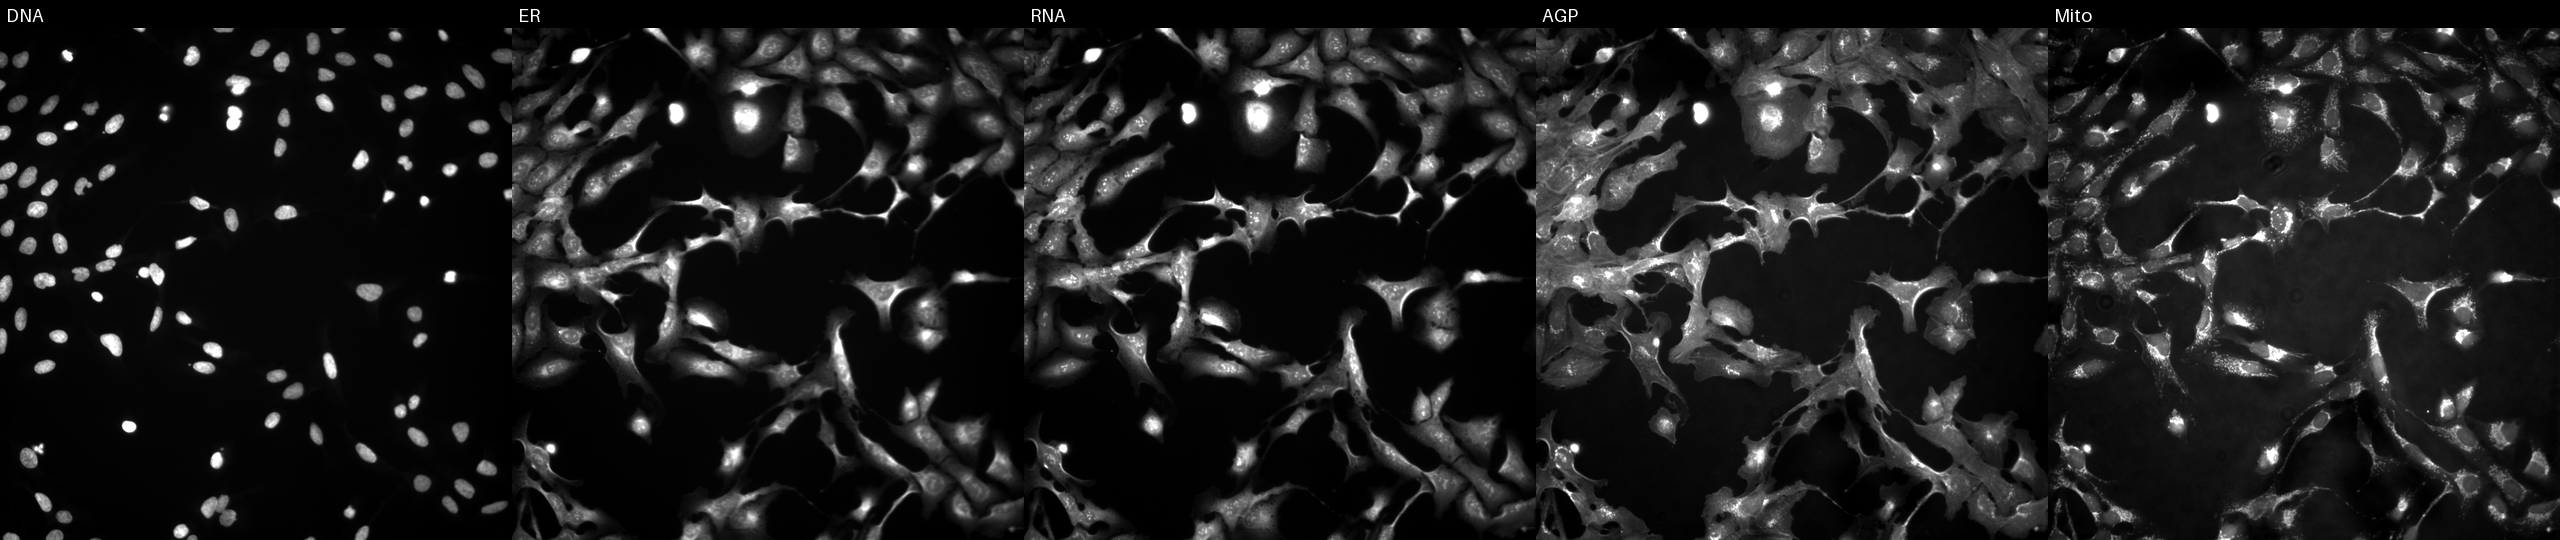
U2OS cells, Cell Painting assay, transduced with an ORF construct for STARD8. Panels show, left to right, DNA, ER, RNA, AGP, and Mito. Each panel is percentile-stretched 16-bit fluorescence.